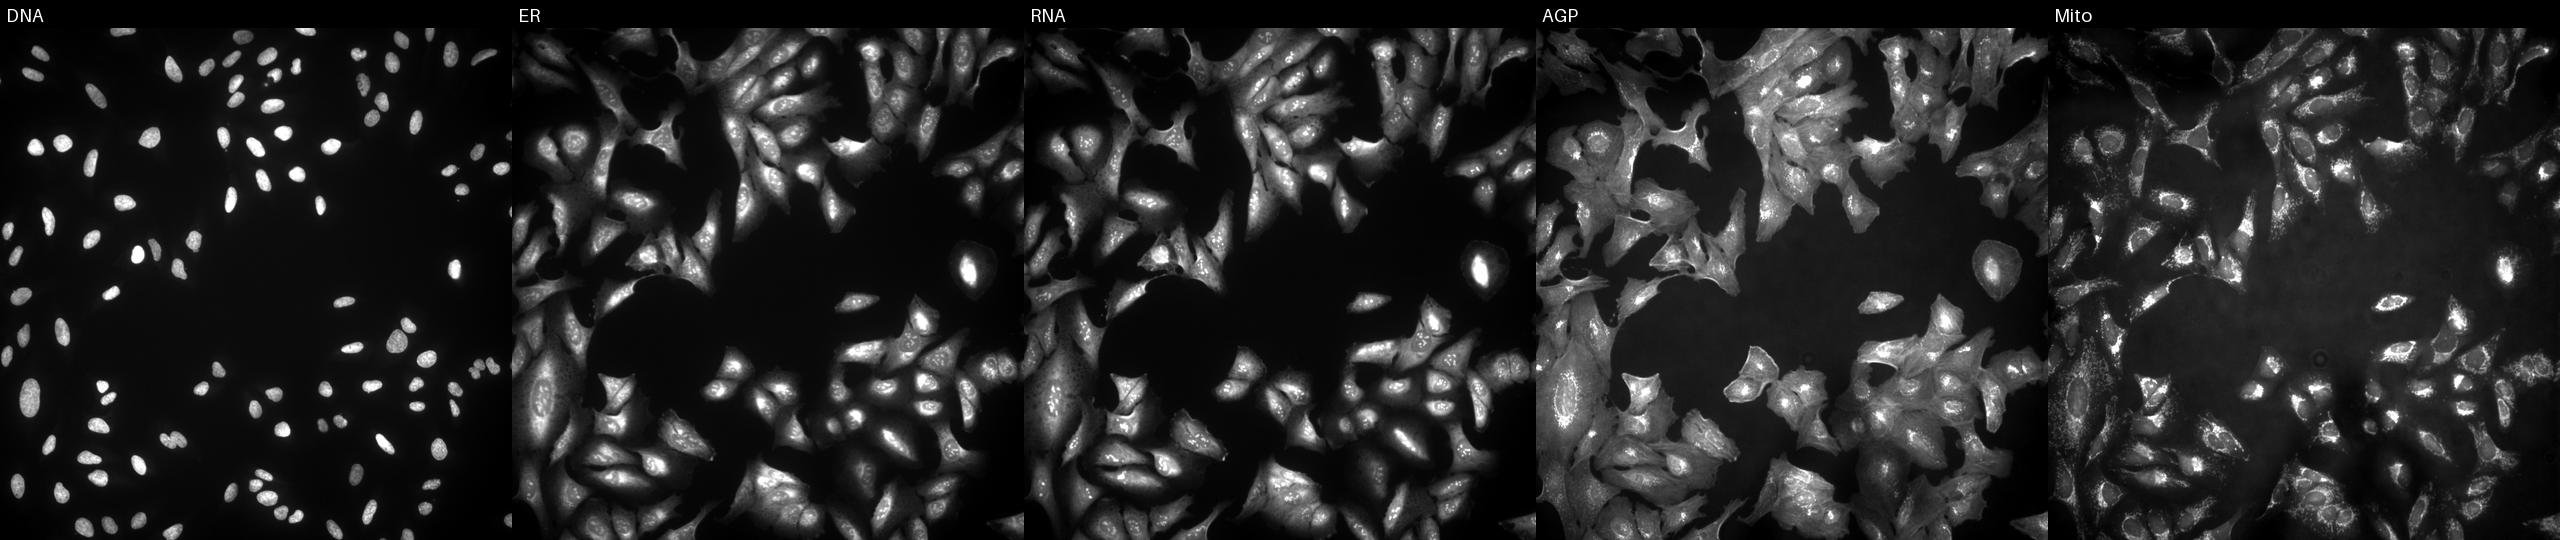
This image strip shows the five Cell Painting channels for a single field of U2OS cells overexpressing GPC4 via ORF transduction (JUMP id JCP2022_900519). From left to right: DNA, ER, RNA, AGP, and Mito. Source 4, plate BR00123506, well J04.